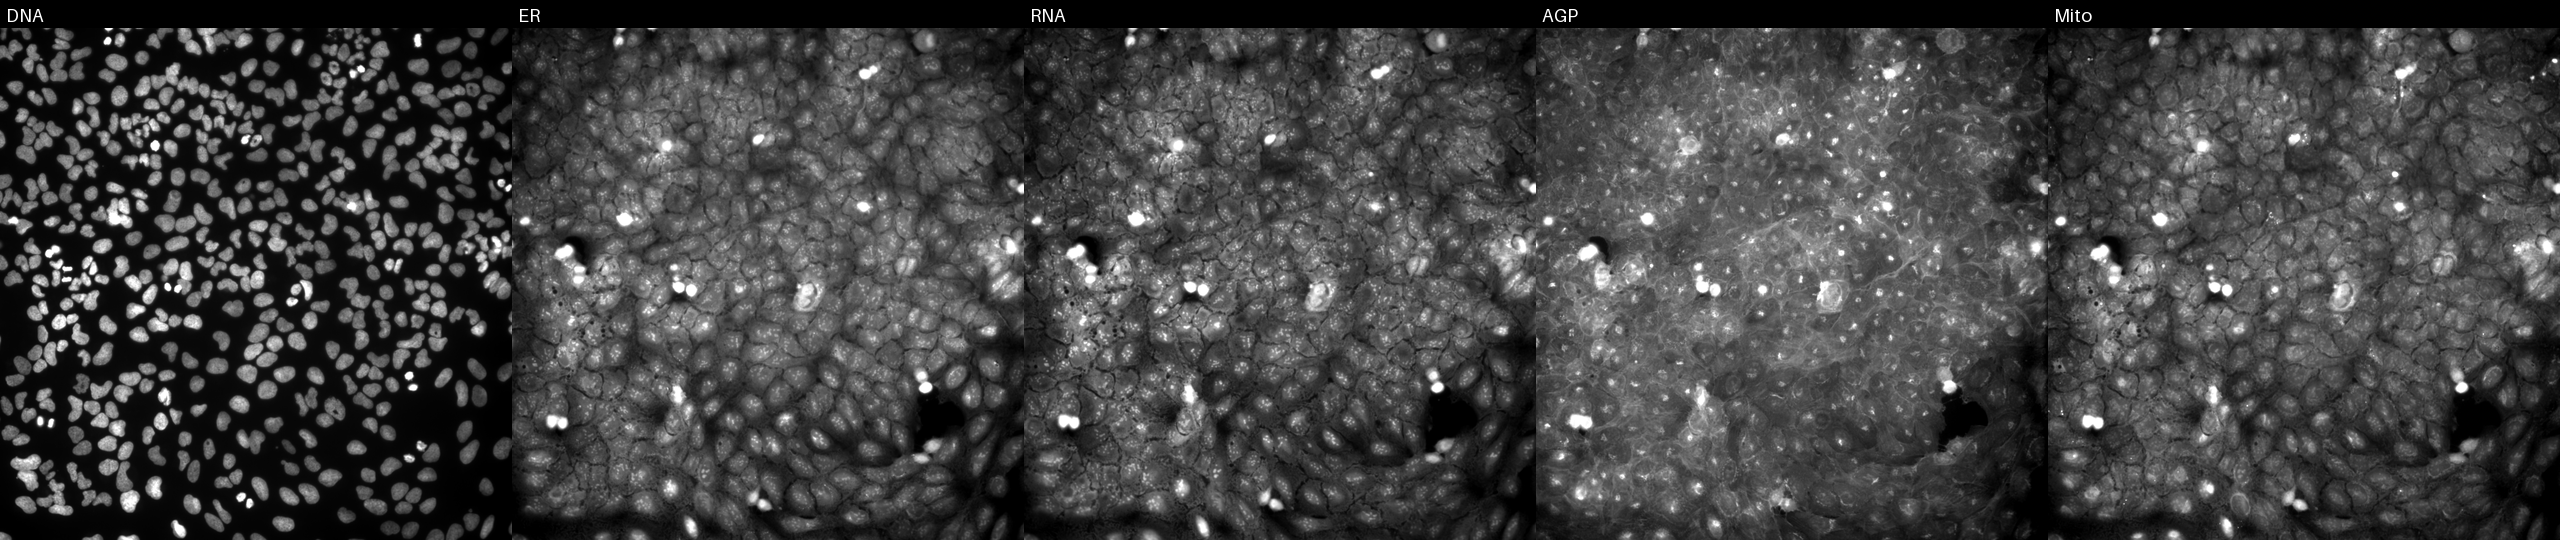
High-content fluorescence microscopy (Cell Painting). Cell line: U2OS. Perturbation: treated with a small-molecule compound (InChIKey ODHADVHCCLWGJL-UHFFFAOYSA-N) (JUMP id JCP2022_063062). From left to right: DNA (nuclei); ER (endoplasmic reticulum); RNA (nucleoli and cytoplasmic RNA); AGP (actin cytoskeleton, Golgi, and plasma membrane); Mito (mitochondria).